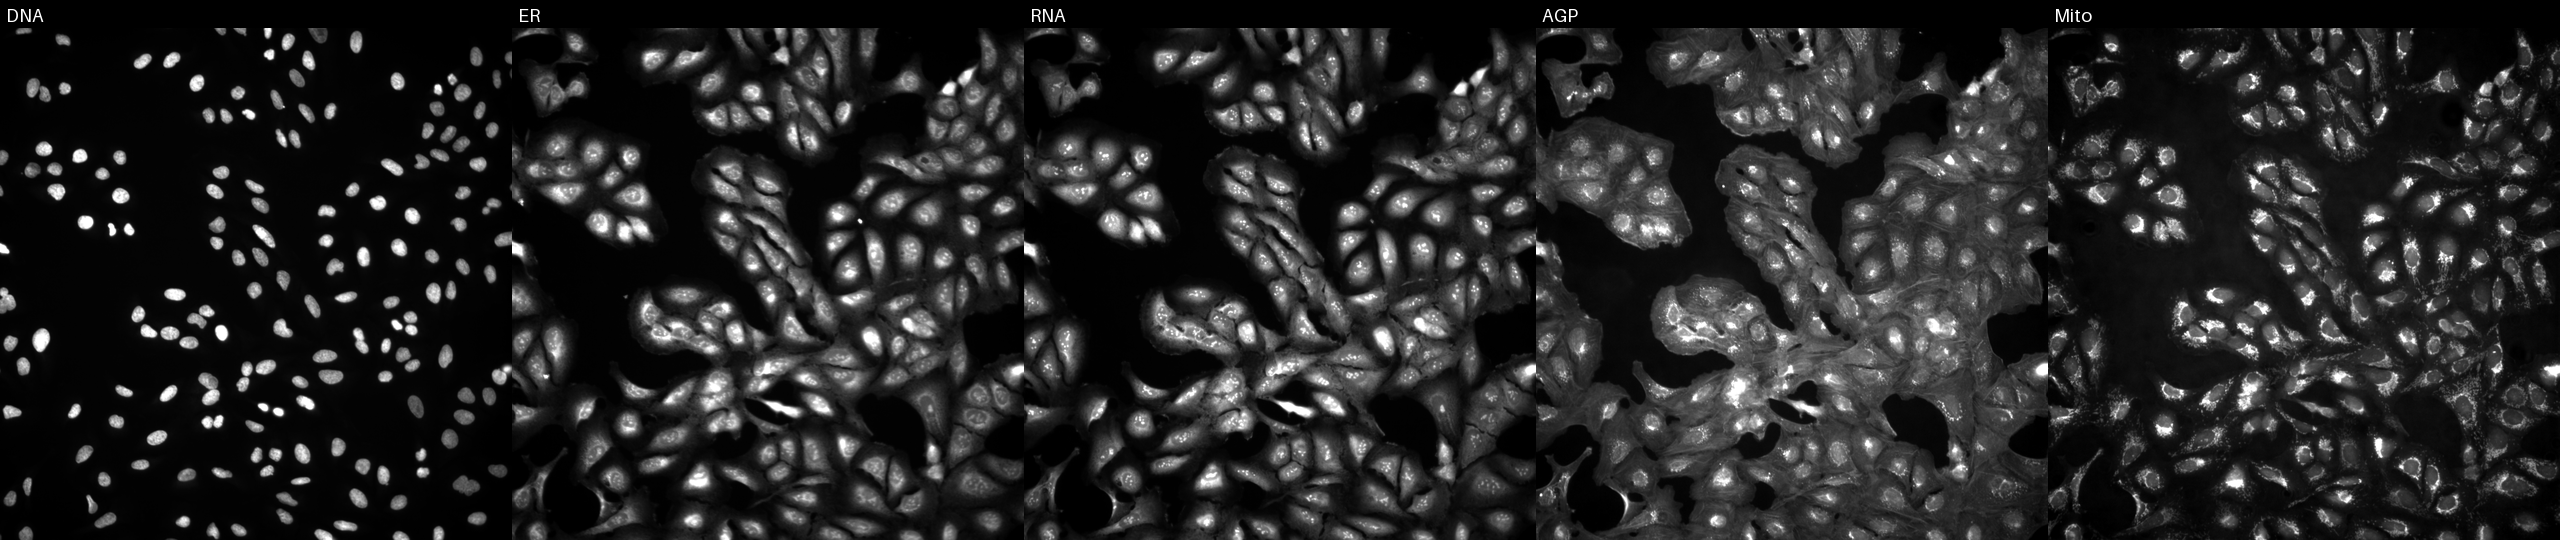
High-content fluorescence microscopy (Cell Painting). Cell line: U2OS. Perturbation: untreated (empty-well control) (JUMP id JCP2022_999999). From left to right: DNA, ER, RNA, AGP, and Mito.